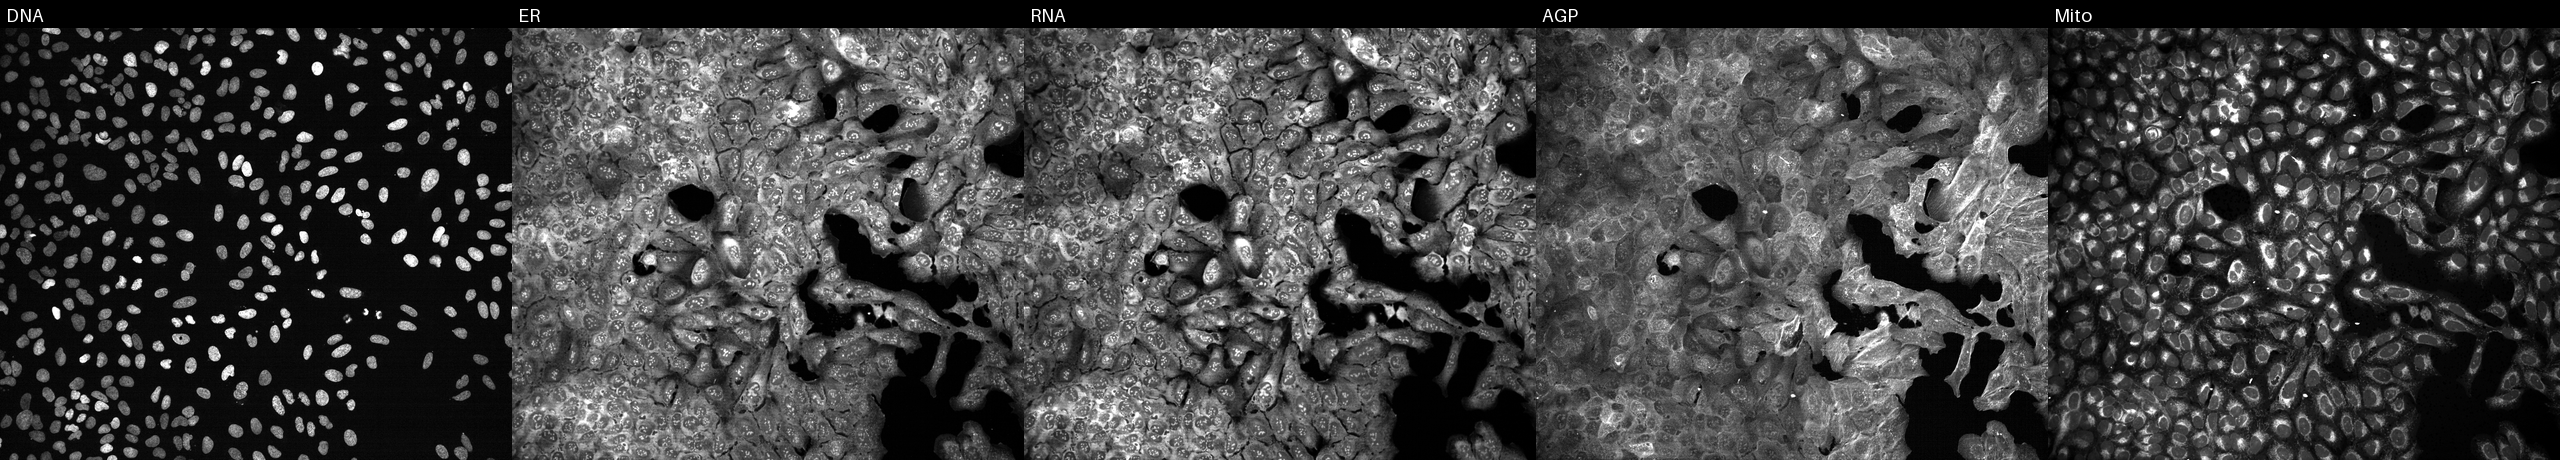
From left to right: Hoechst 33342, concanavalin A, SYTO 14, phalloidin and WGA, MitoTracker. U2OS osteosarcoma cells CRISPR-edited to disrupt ENPP3 (JUMP id JCP2022_802117). Cell Painting assay, JUMP-CP dataset.